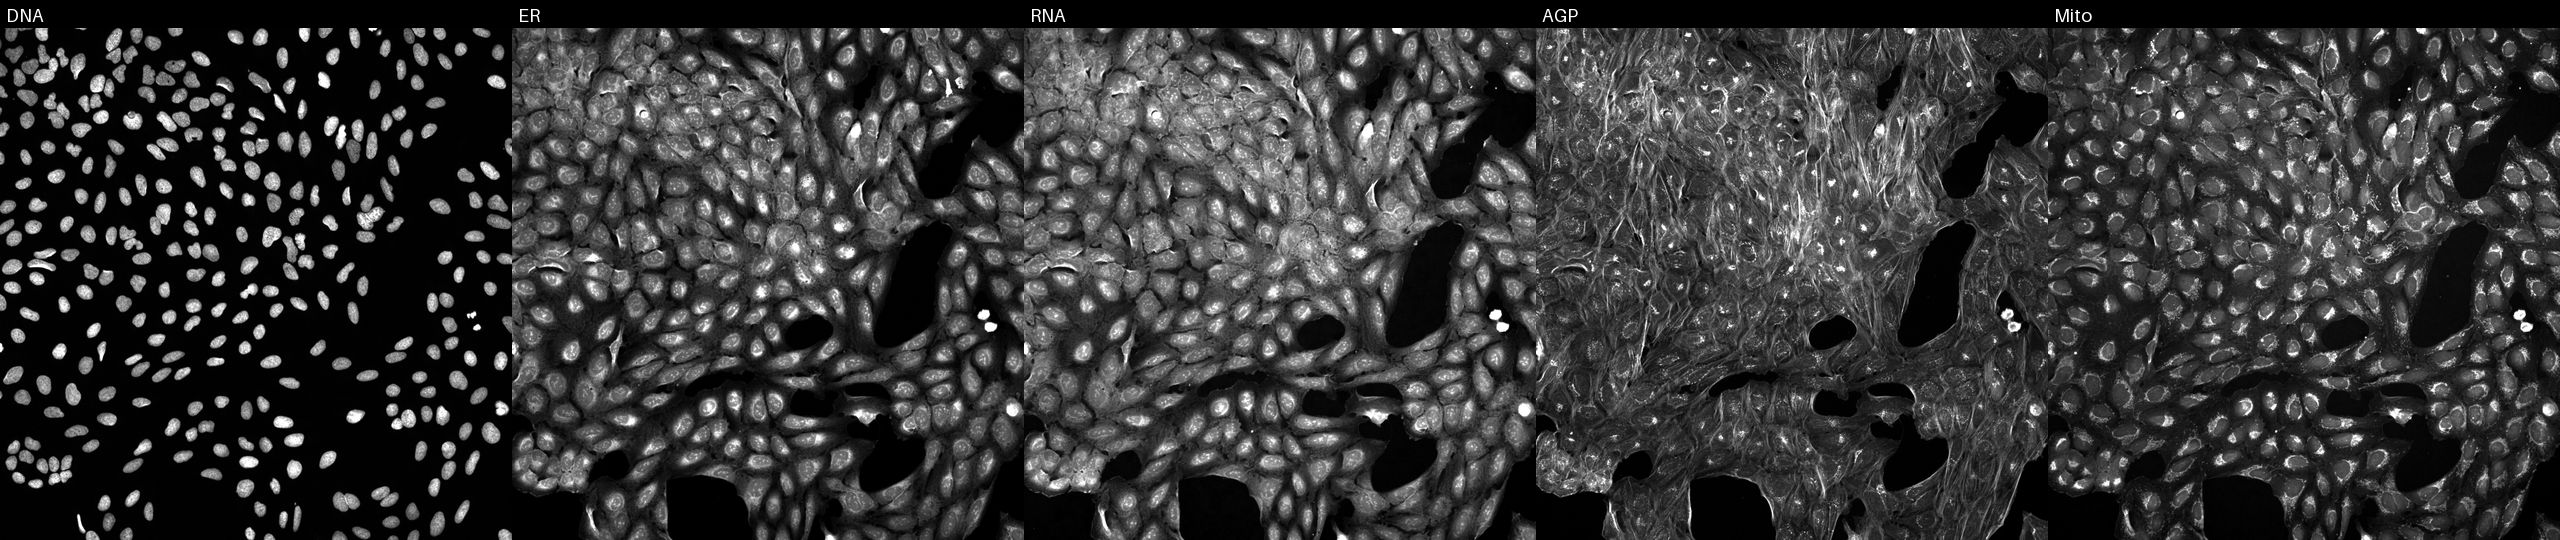
Channels (left→right): Hoechst 33342, concanavalin A, SYTO 14, phalloidin and WGA, MitoTracker. U2OS osteosarcoma cells exposed to a small-molecule compound. Cell Painting assay, JUMP-CP dataset.